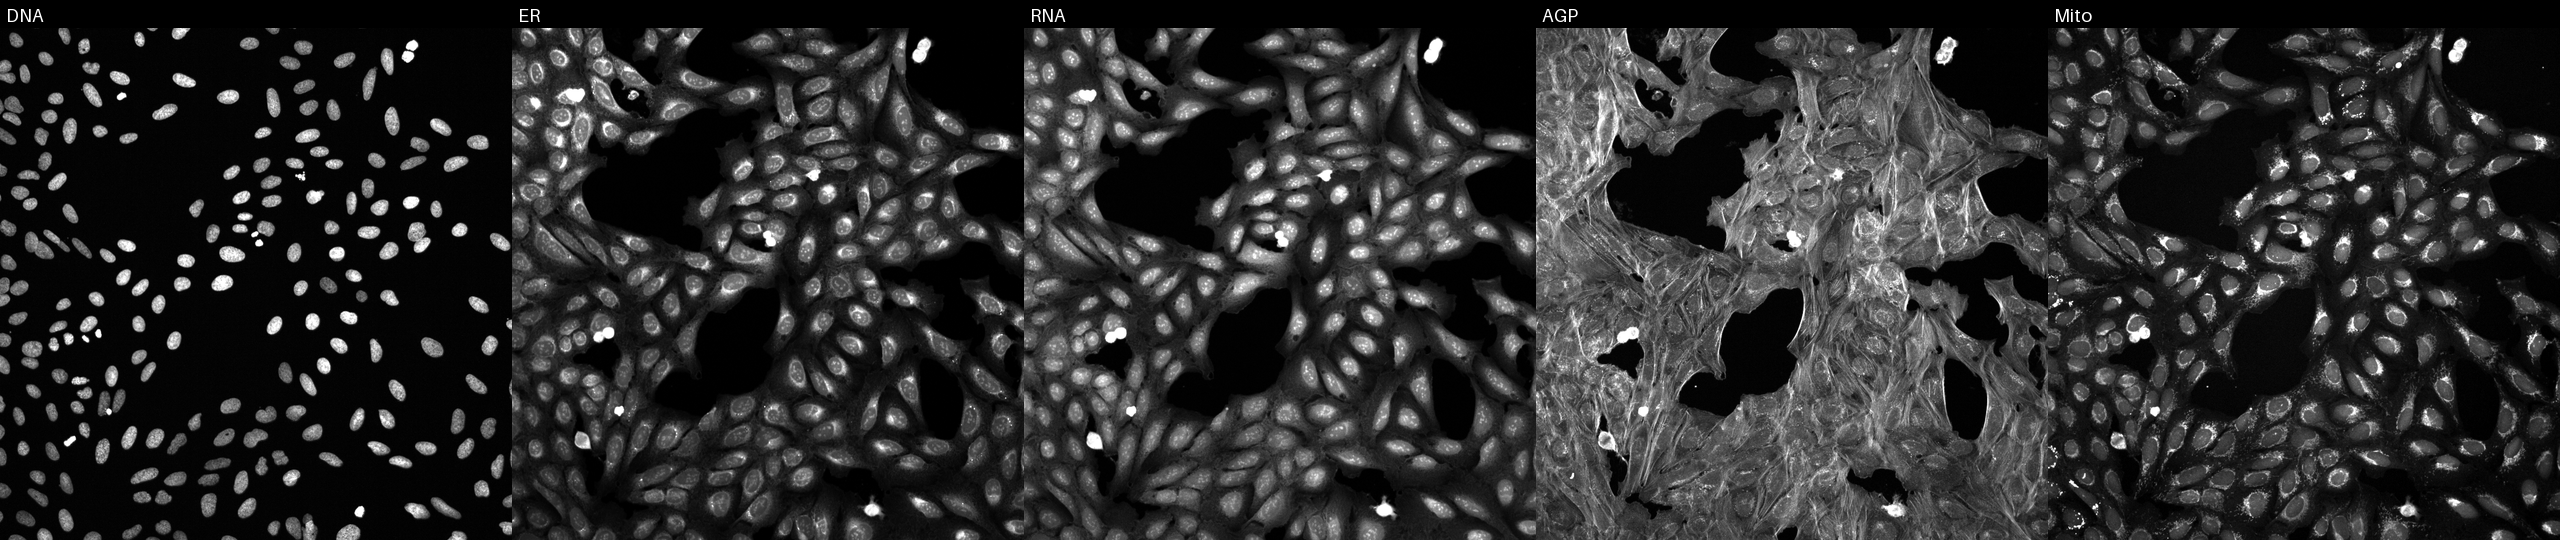
This image strip shows the five Cell Painting channels for a single field of U2OS cells treated with DMSO vehicle only (negative control) (JUMP id JCP2022_033924). From left to right: Hoechst 33342, concanavalin A, SYTO 14, phalloidin and WGA, MitoTracker.